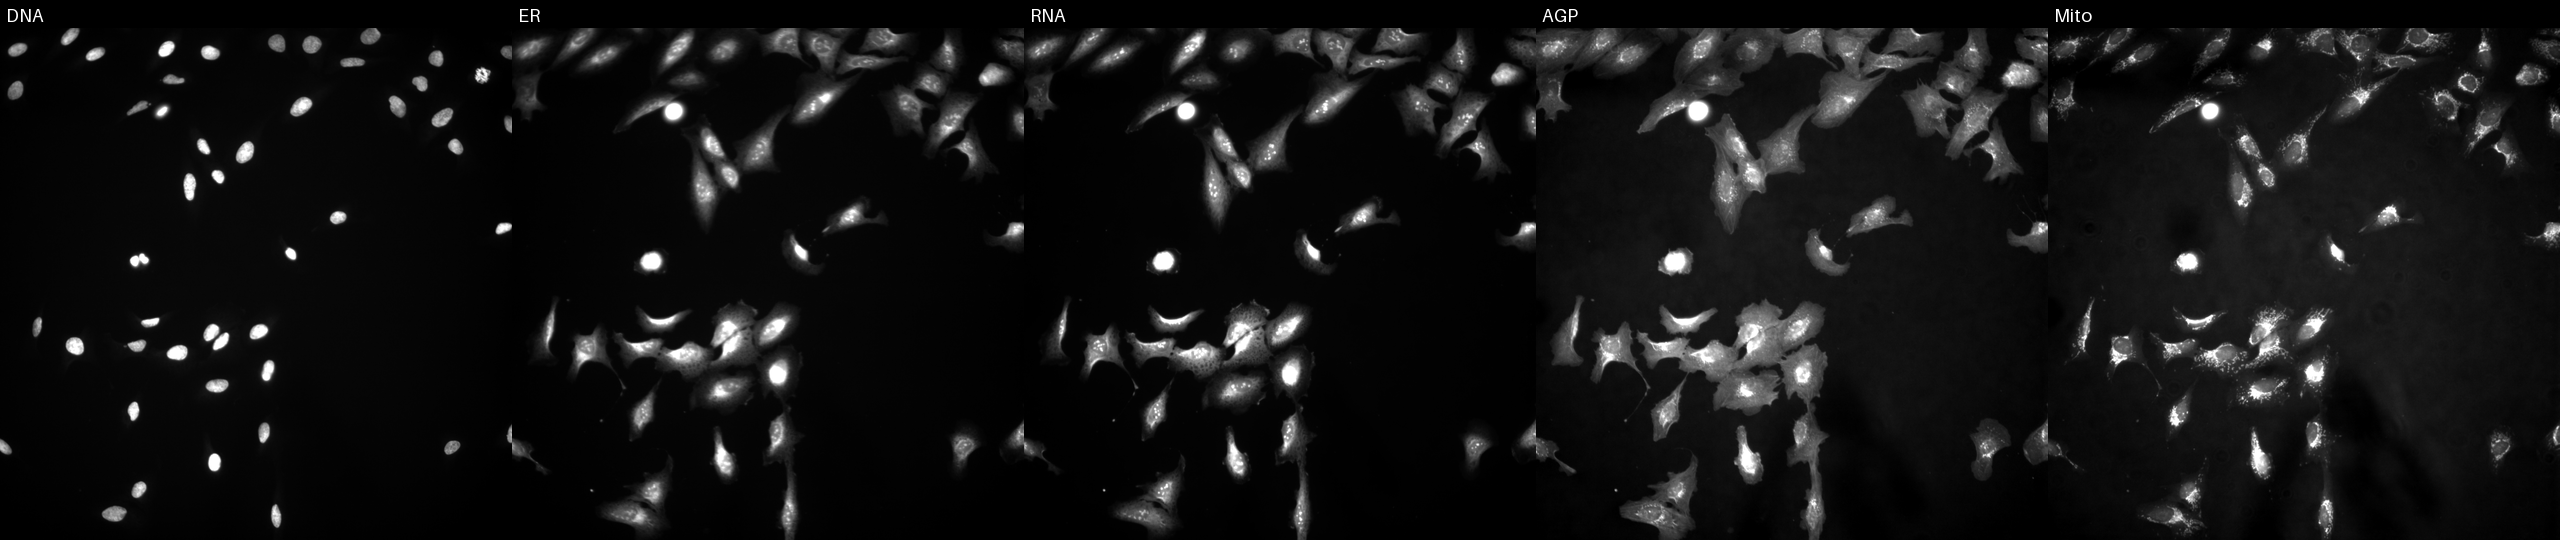
U2OS cells, Cell Painting assay, expressing LacZ (ORF negative control). Channels (left→right): DNA (nuclei); ER (endoplasmic reticulum); RNA (nucleoli and cytoplasmic RNA); AGP (actin cytoskeleton, Golgi, and plasma membrane); Mito (mitochondria). Each panel is percentile-stretched 16-bit fluorescence.